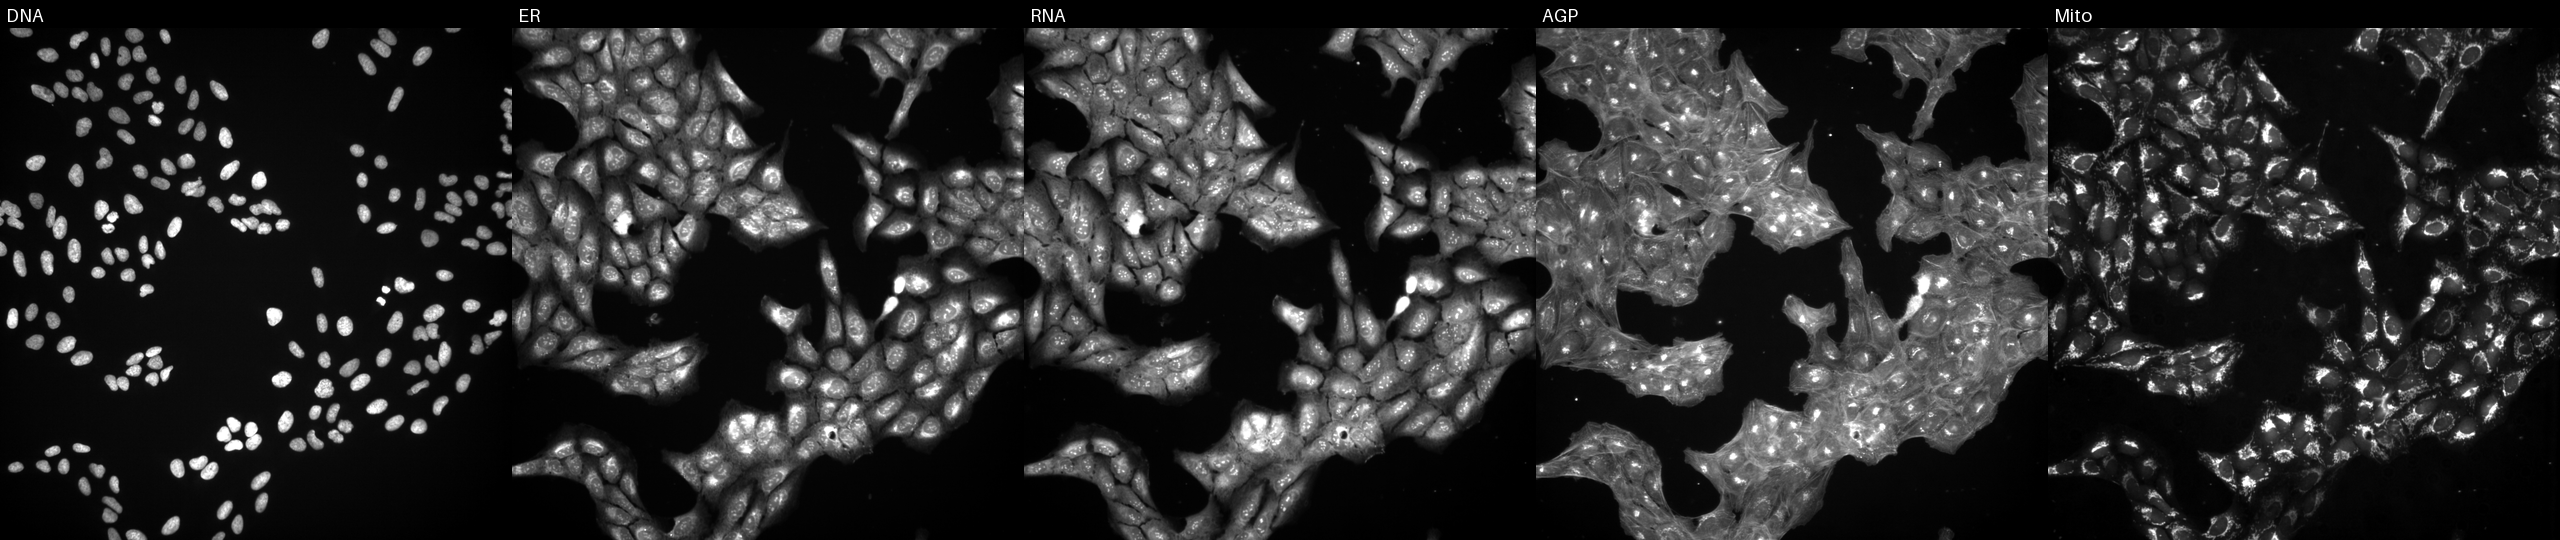
JUMP Cell Painting — COMPOUND plate. U2OS cells treated with a small-molecule compound (InChIKey PFOHMOSUHWDDIM-UHFFFAOYSA-N) (JUMP id JCP2022_068285). From left to right: DNA, ER, RNA, AGP, and Mito.